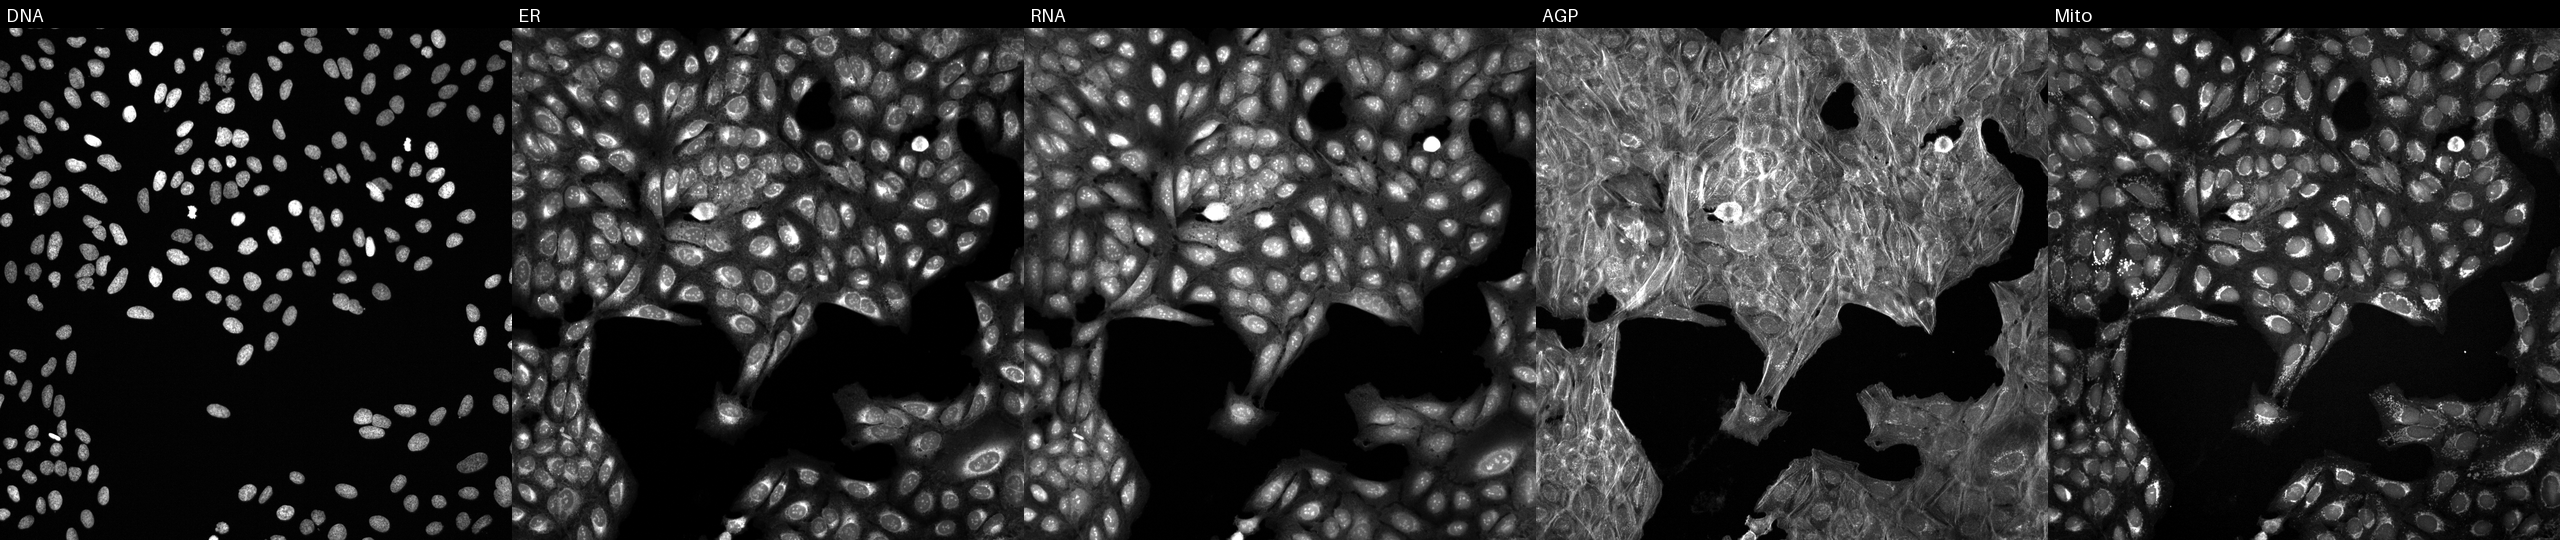
JUMP Cell Painting — TARGET2 plate. U2OS cells treated with a small-molecule compound (InChIKey KAQKFAOMNZTLHT-UHFFFAOYSA-N). Channels (left→right): Hoechst 33342, concanavalin A, SYTO 14, phalloidin and WGA, MitoTracker.